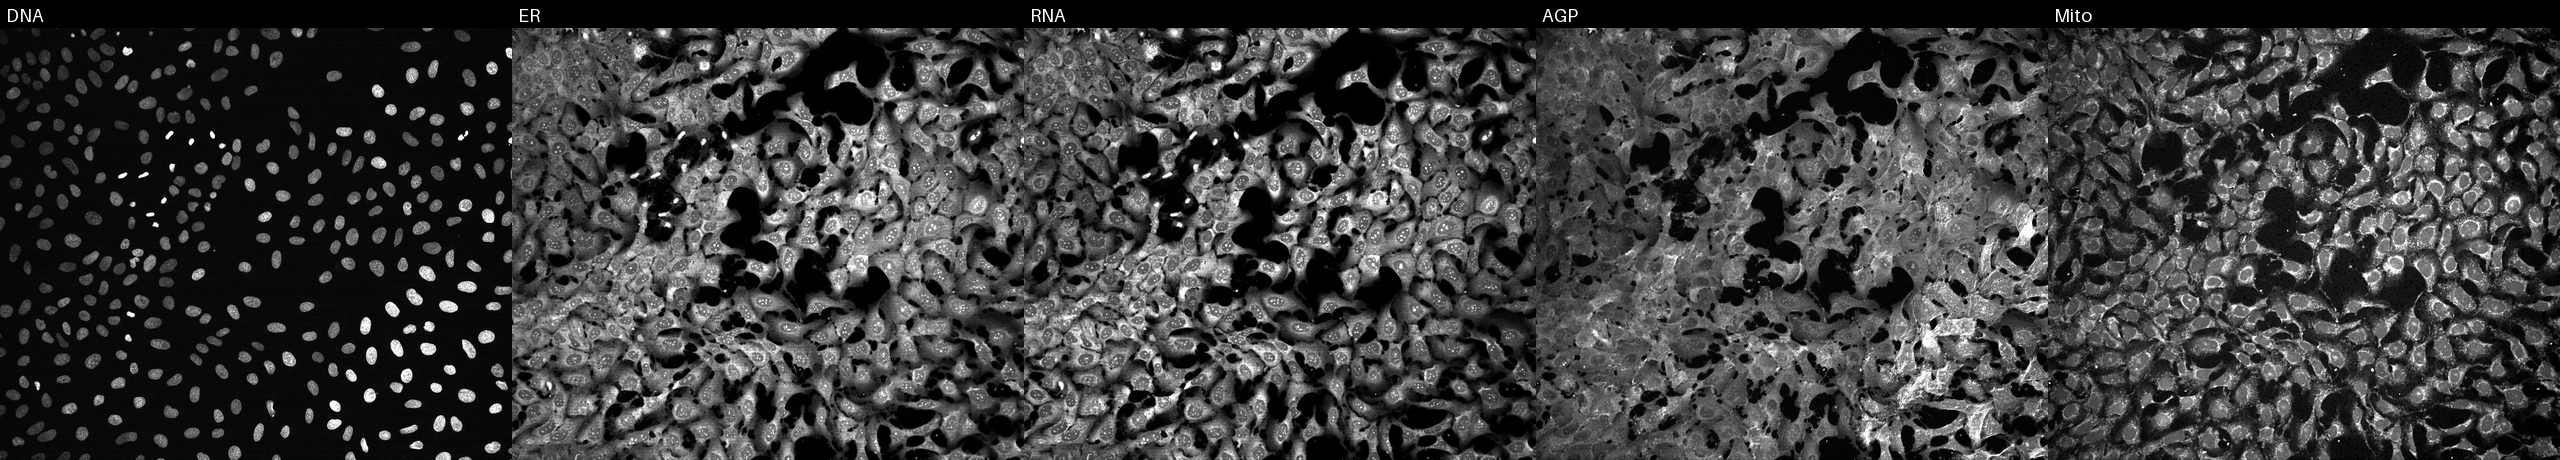
JUMP Cell Painting — CRISPR plate. U2OS cells treated with FK-866 (positive-control compound) (JUMP id JCP2022_046054). The five panels, left to right, show DNA (nuclei); ER (endoplasmic reticulum); RNA (nucleoli and cytoplasmic RNA); AGP (actin cytoskeleton, Golgi, and plasma membrane); Mito (mitochondria).